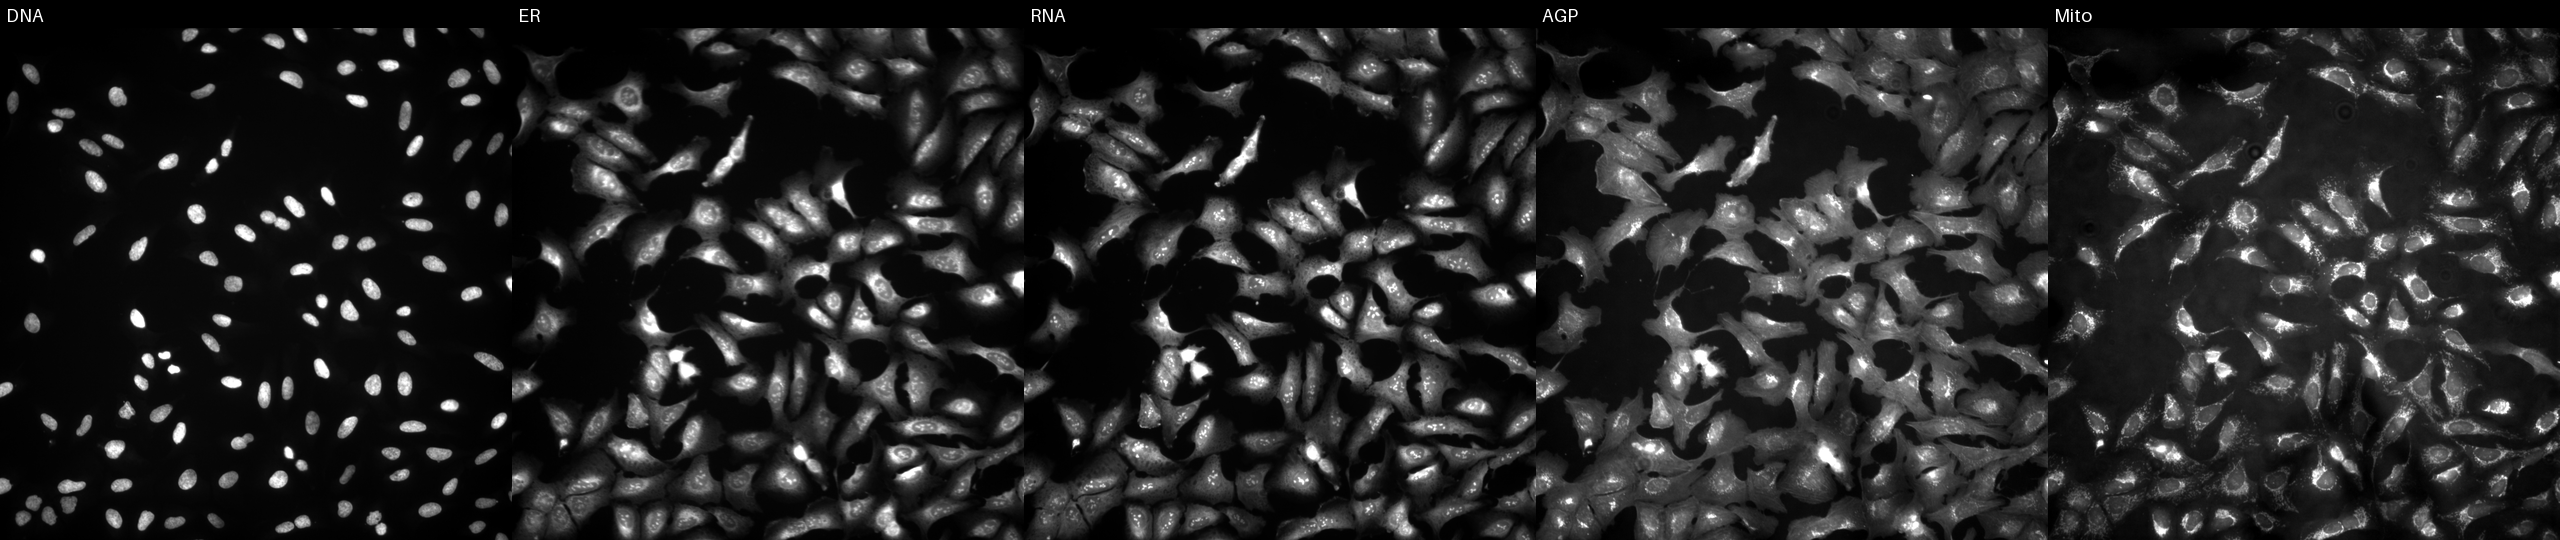
This image strip shows the five Cell Painting channels for a single field of U2OS cells transduced with an ORF construct for CDH23 (JUMP id JCP2022_908240). The five panels, left to right, show Hoechst 33342, concanavalin A, SYTO 14, phalloidin and WGA, MitoTracker. Source 4, plate BR00121543, well E09.